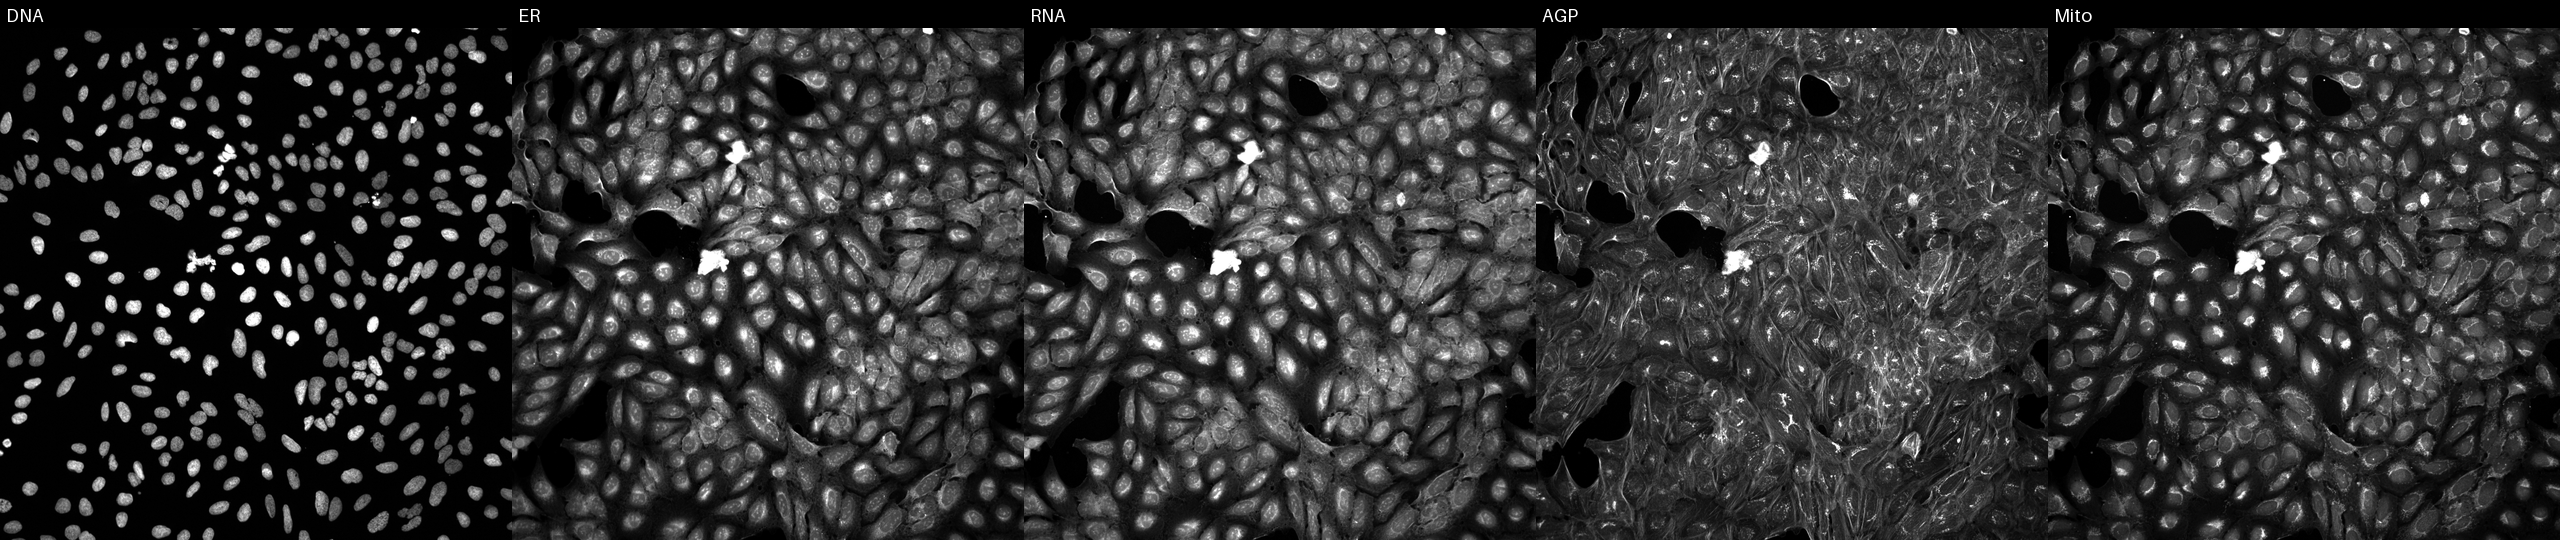
JUMP Cell Painting — COMPOUND plate. U2OS cells treated with a small-molecule compound (InChIKey FTSSFUGKUBHRHA-UHFFFAOYSA-N). The five panels, left to right, show DNA (nuclei); ER (endoplasmic reticulum); RNA (nucleoli and cytoplasmic RNA); AGP (actin cytoskeleton, Golgi, and plasma membrane); Mito (mitochondria).